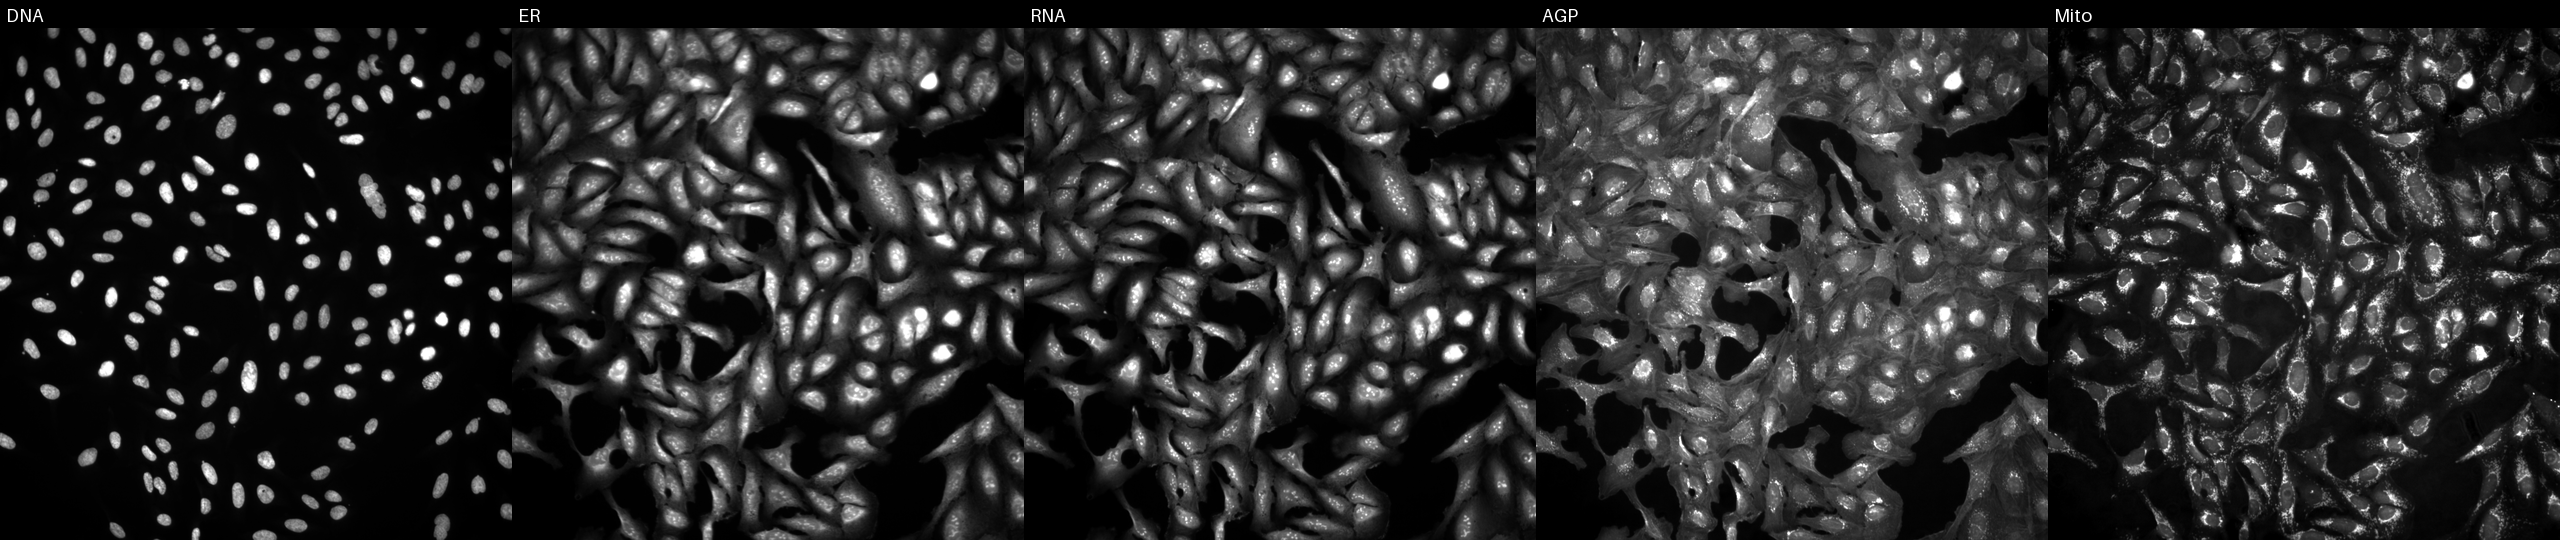
Five-channel Cell Painting image of U2OS cells in an empty control well (no perturbation) (JUMP id JCP2022_999999). Channels (left→right): DNA (nuclei); ER (endoplasmic reticulum); RNA (nucleoli and cytoplasmic RNA); AGP (actin cytoskeleton, Golgi, and plasma membrane); Mito (mitochondria). Source 4, plate BR00124793, well M01.